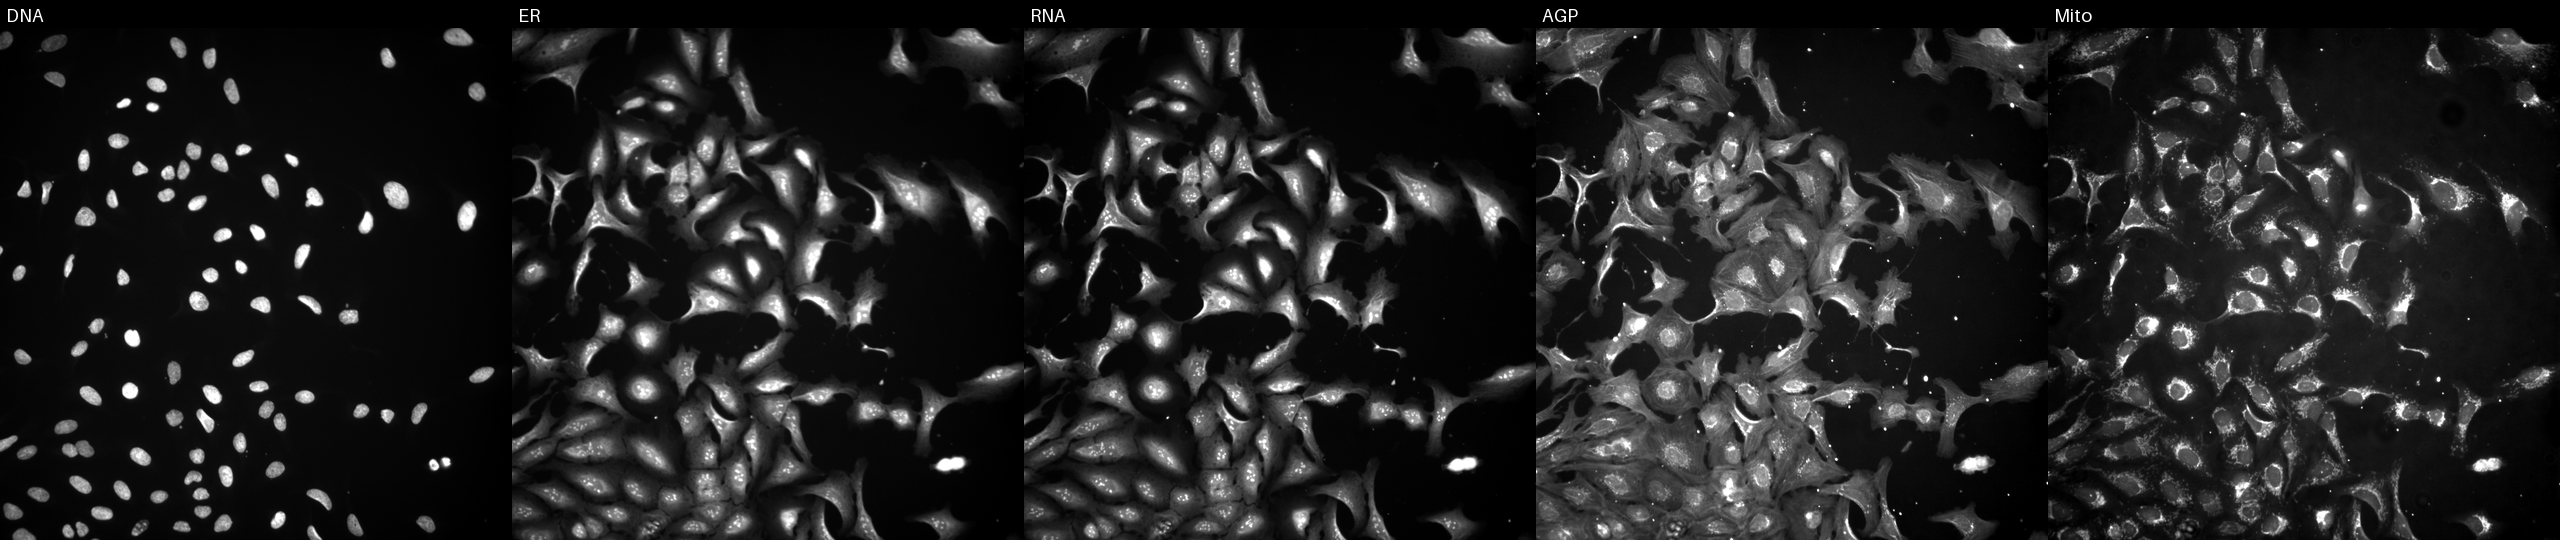
JUMP Cell Painting — ORF plate. U2OS cells overexpressing ZNF519 via ORF transduction. Panels show, left to right, DNA (nuclei); ER (endoplasmic reticulum); RNA (nucleoli and cytoplasmic RNA); AGP (actin cytoskeleton, Golgi, and plasma membrane); Mito (mitochondria). Source 4, plate BR00117035, well P01.